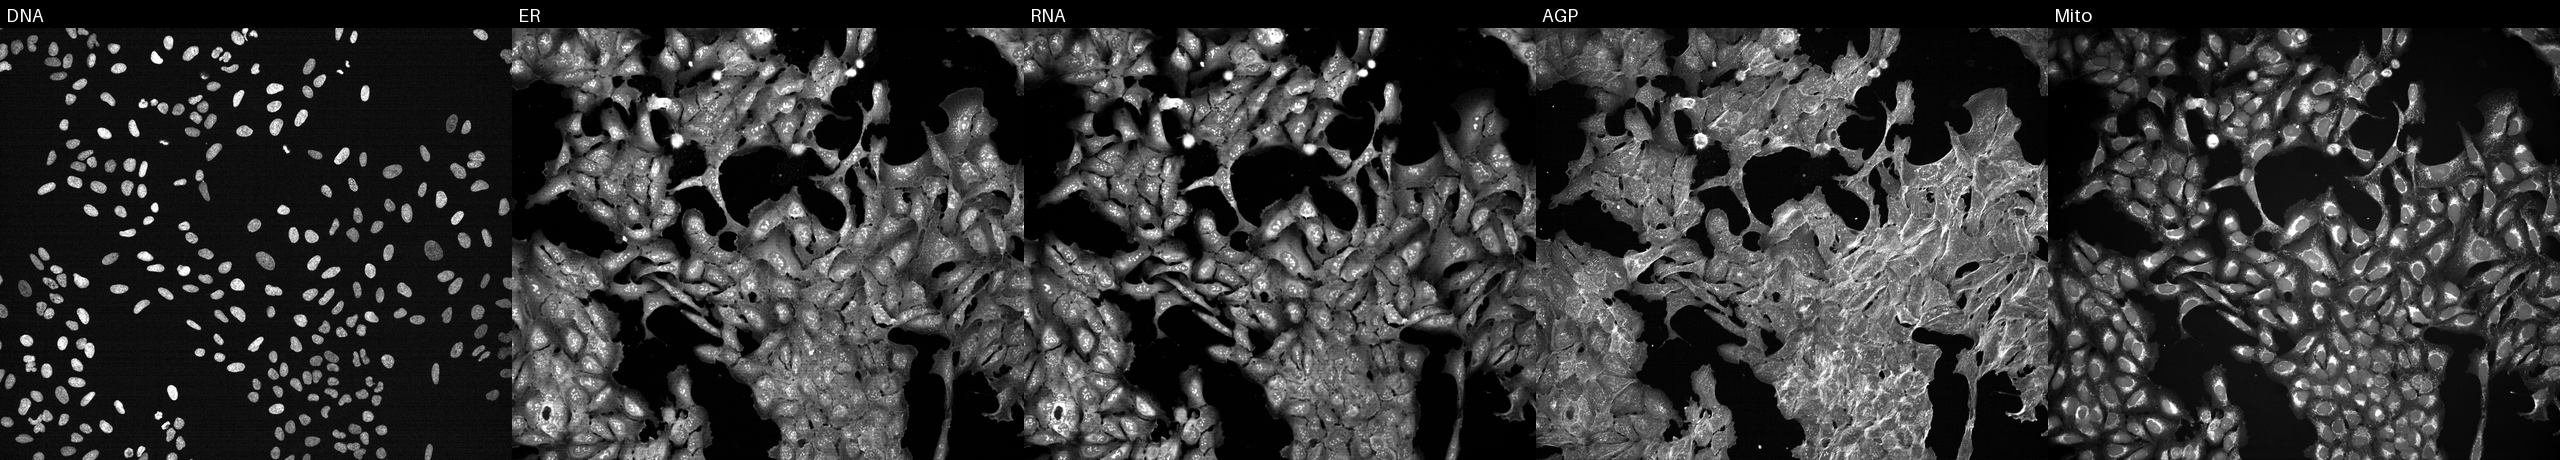
This image strip shows the five Cell Painting channels for a single field of U2OS cells treated with DMSO vehicle only (negative control). The five panels, left to right, show DNA, ER, RNA, AGP, and Mito. Source 7, plate CP3-SC1-25, well H17.